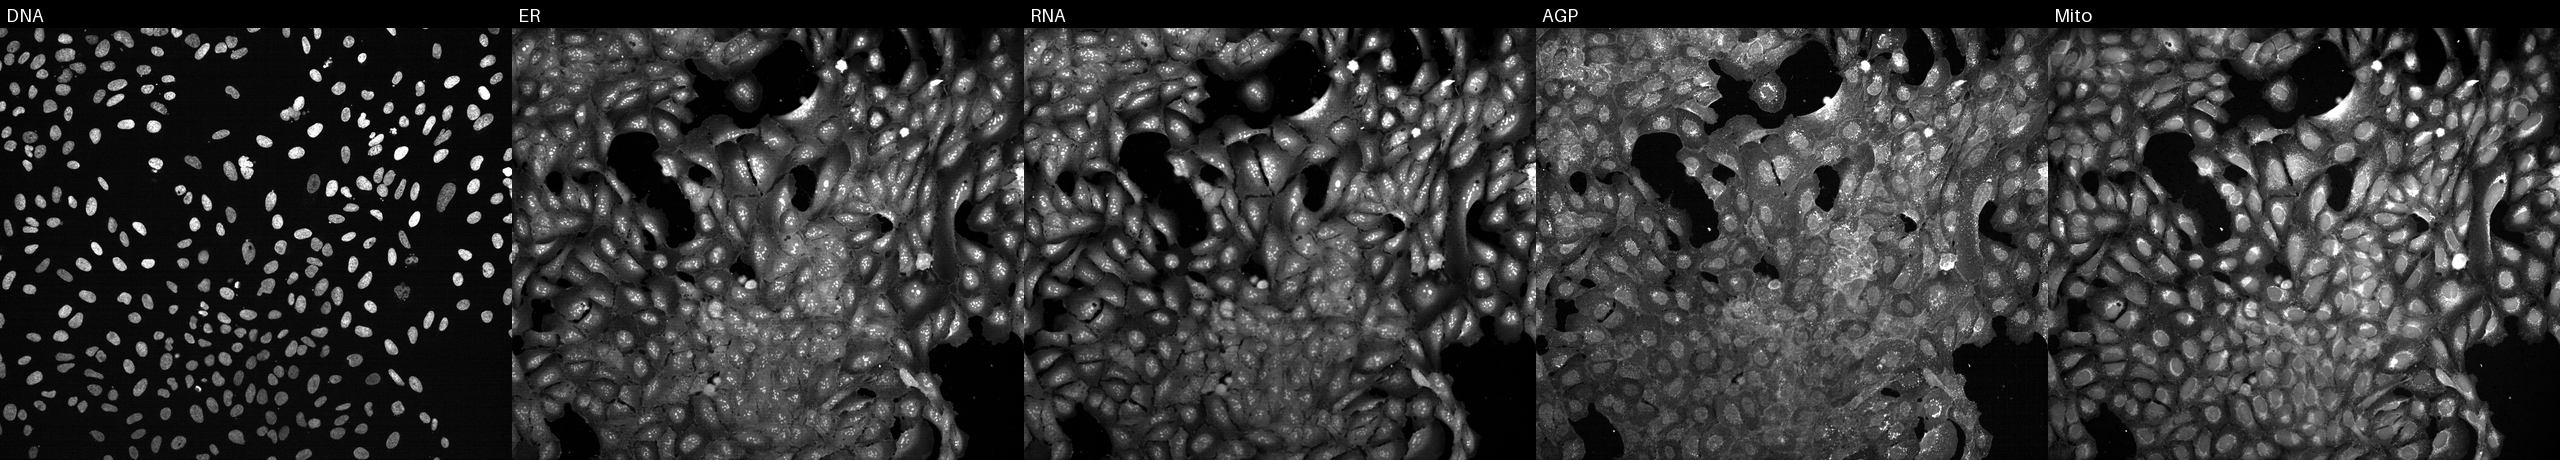
From left to right: Hoechst 33342, concanavalin A, SYTO 14, phalloidin and WGA, MitoTracker. U2OS osteosarcoma cells CRISPR-edited to disrupt ARG1 (JUMP id JCP2022_800560). Cell Painting assay, JUMP-CP dataset. Source 13, plate CP-CC9-R1-01, well P05.